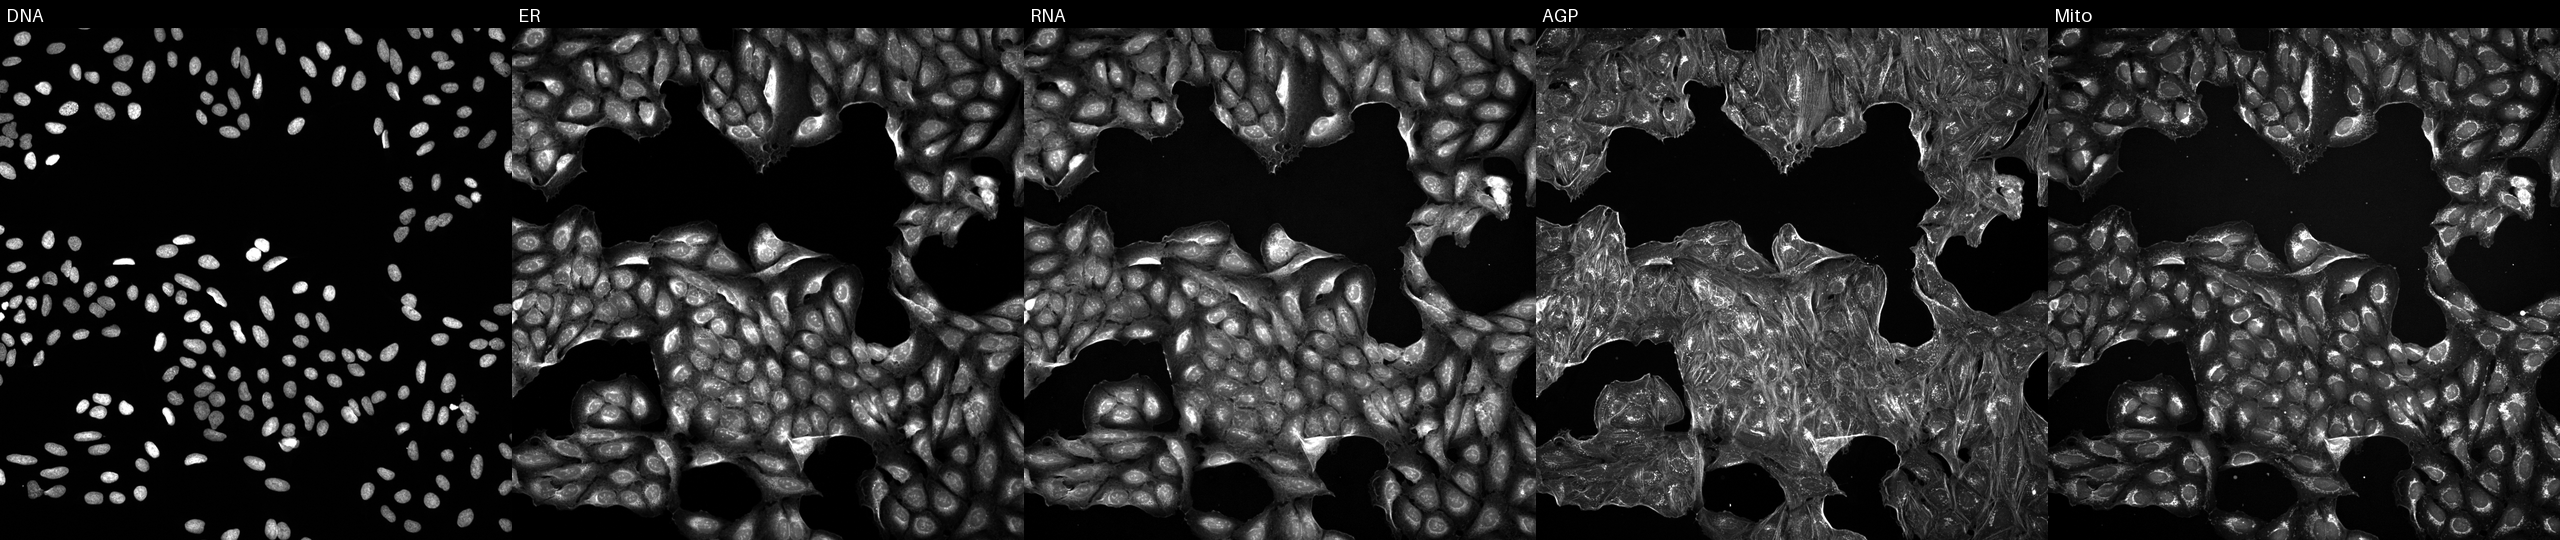
This image strip shows the five Cell Painting channels for a single field of U2OS cells perturbed with a small-molecule compound (JUMP id JCP2022_016935). The five panels, left to right, show DNA (nuclei); ER (endoplasmic reticulum); RNA (nucleoli and cytoplasmic RNA); AGP (actin cytoskeleton, Golgi, and plasma membrane); Mito (mitochondria).